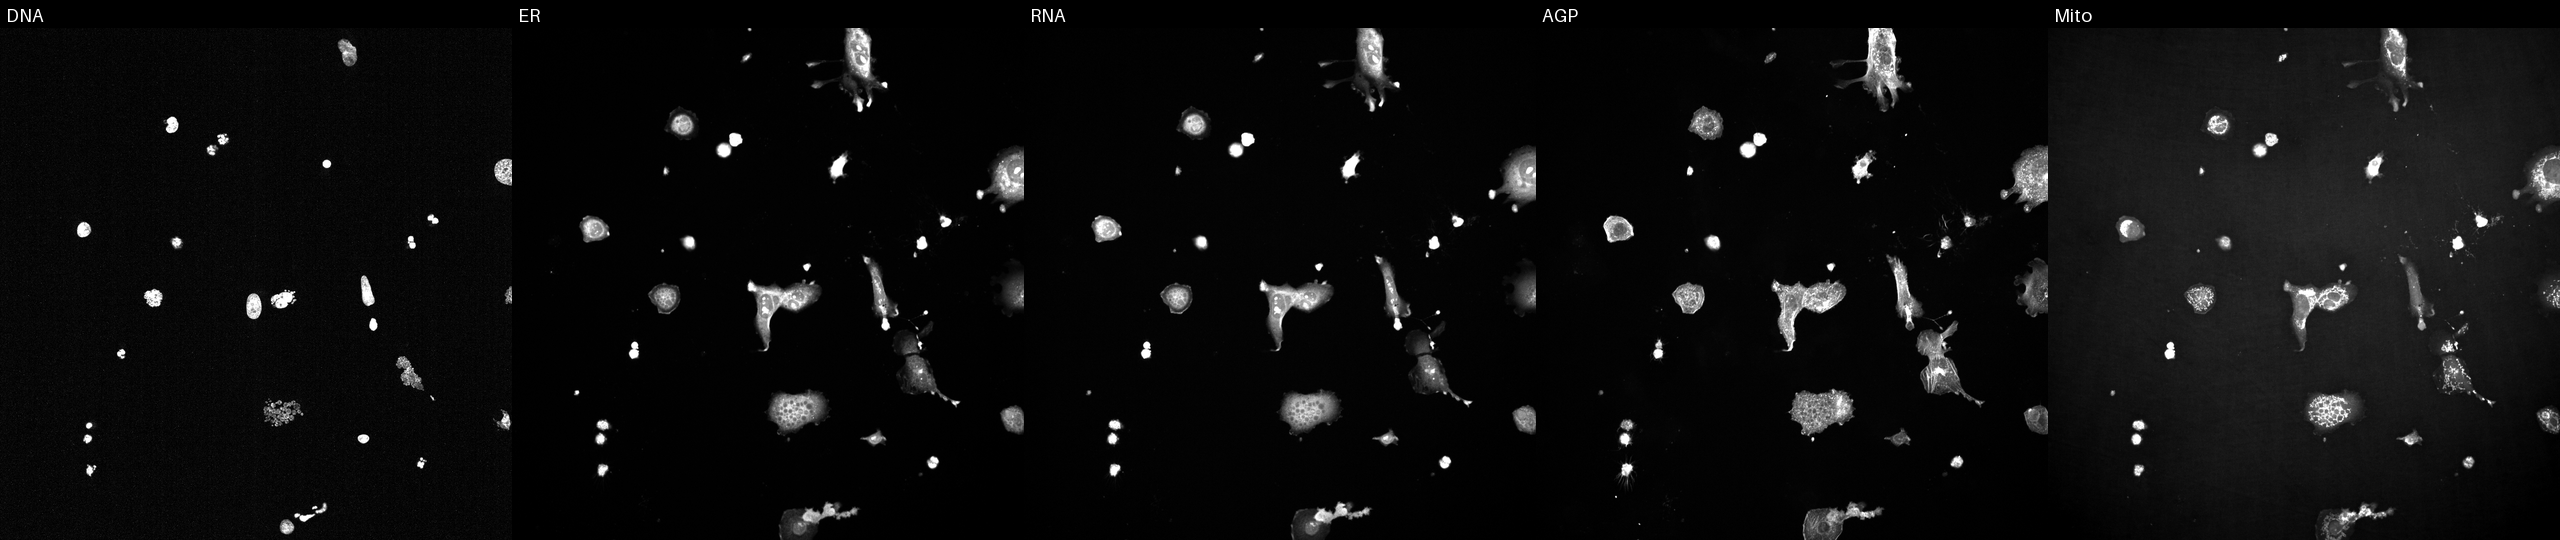
This image strip shows the five Cell Painting channels for a single field of U2OS cells perturbed with a small-molecule compound (InChIKey VSVFLGPUZJTBSD-UHFFFAOYSA-N). Channels (left→right): Hoechst 33342, concanavalin A, SYTO 14, phalloidin and WGA, MitoTracker.